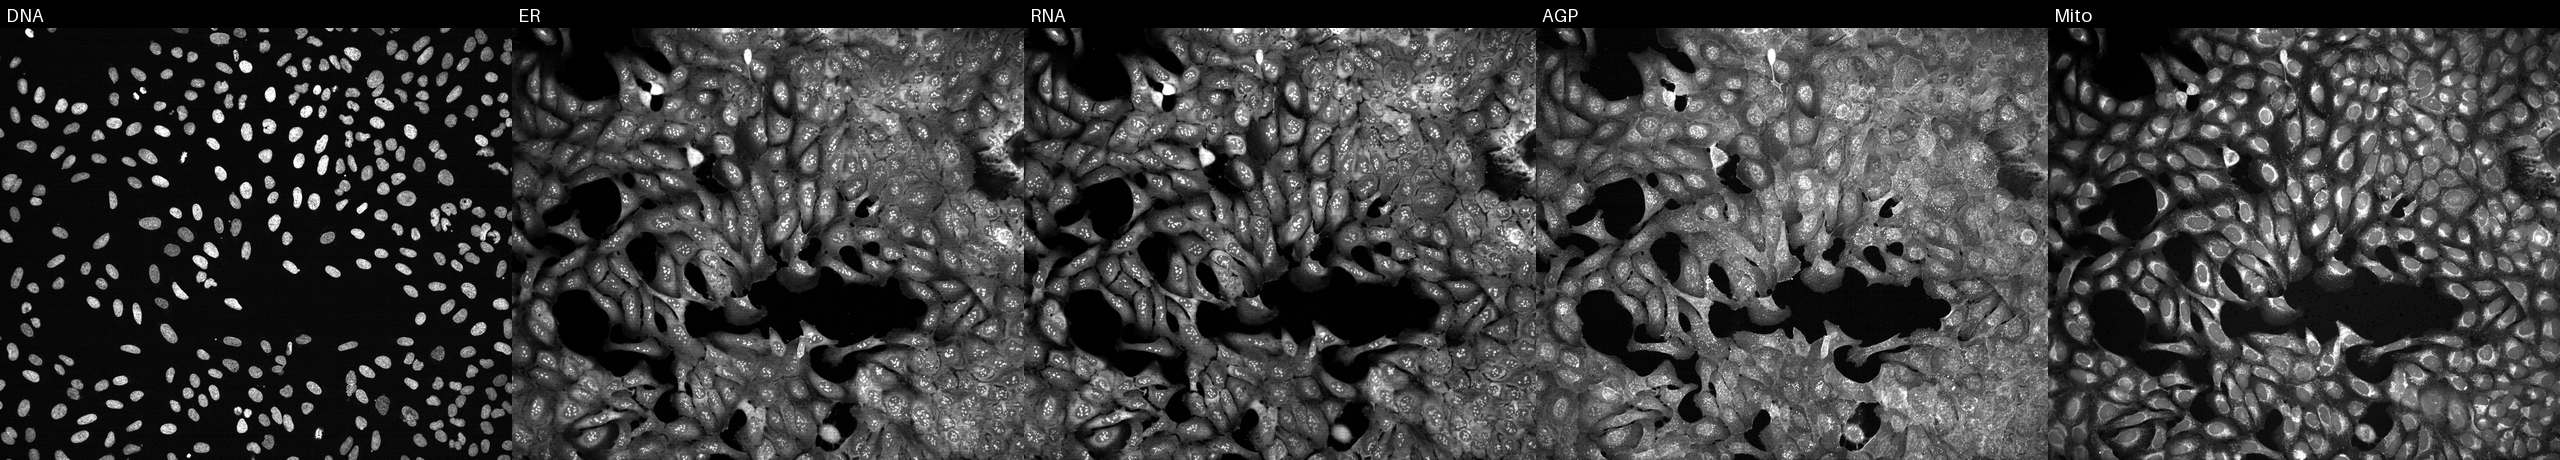
Five-channel Cell Painting image of U2OS cells with NDST4 knocked out by CRISPR (JUMP id JCP2022_804471). The five panels, left to right, show DNA, ER, RNA, AGP, and Mito.